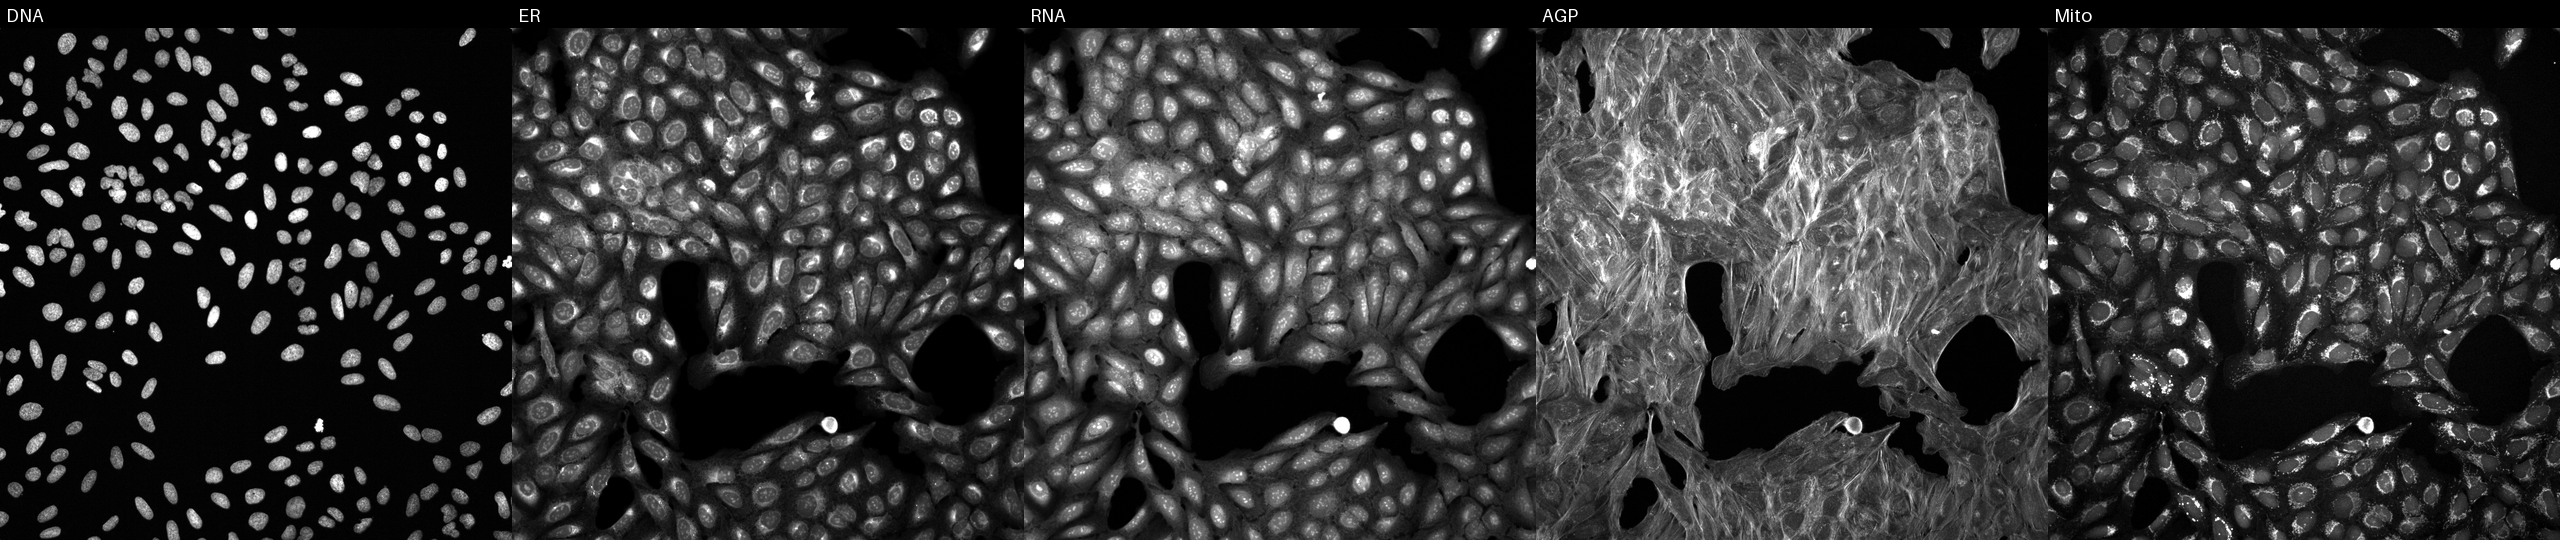
Five-channel Cell Painting image of U2OS cells perturbed with a small-molecule compound (InChIKey UZDORQWMYRRLQV-UHFFFAOYSA-N) [SMILES: Cc1cc(C)cc(C(=O)N(C)C(Cc2ccc(-c3ccccc3)cc2)C(=O)NC(Cc2c[nH]c3ccccc23)C(=O)O)c1] (JUMP id JCP2022_092464). Channels (left→right): Hoechst 33342, concanavalin A, SYTO 14, phalloidin and WGA, MitoTracker. Source 6, plate 110000293093, well E21.